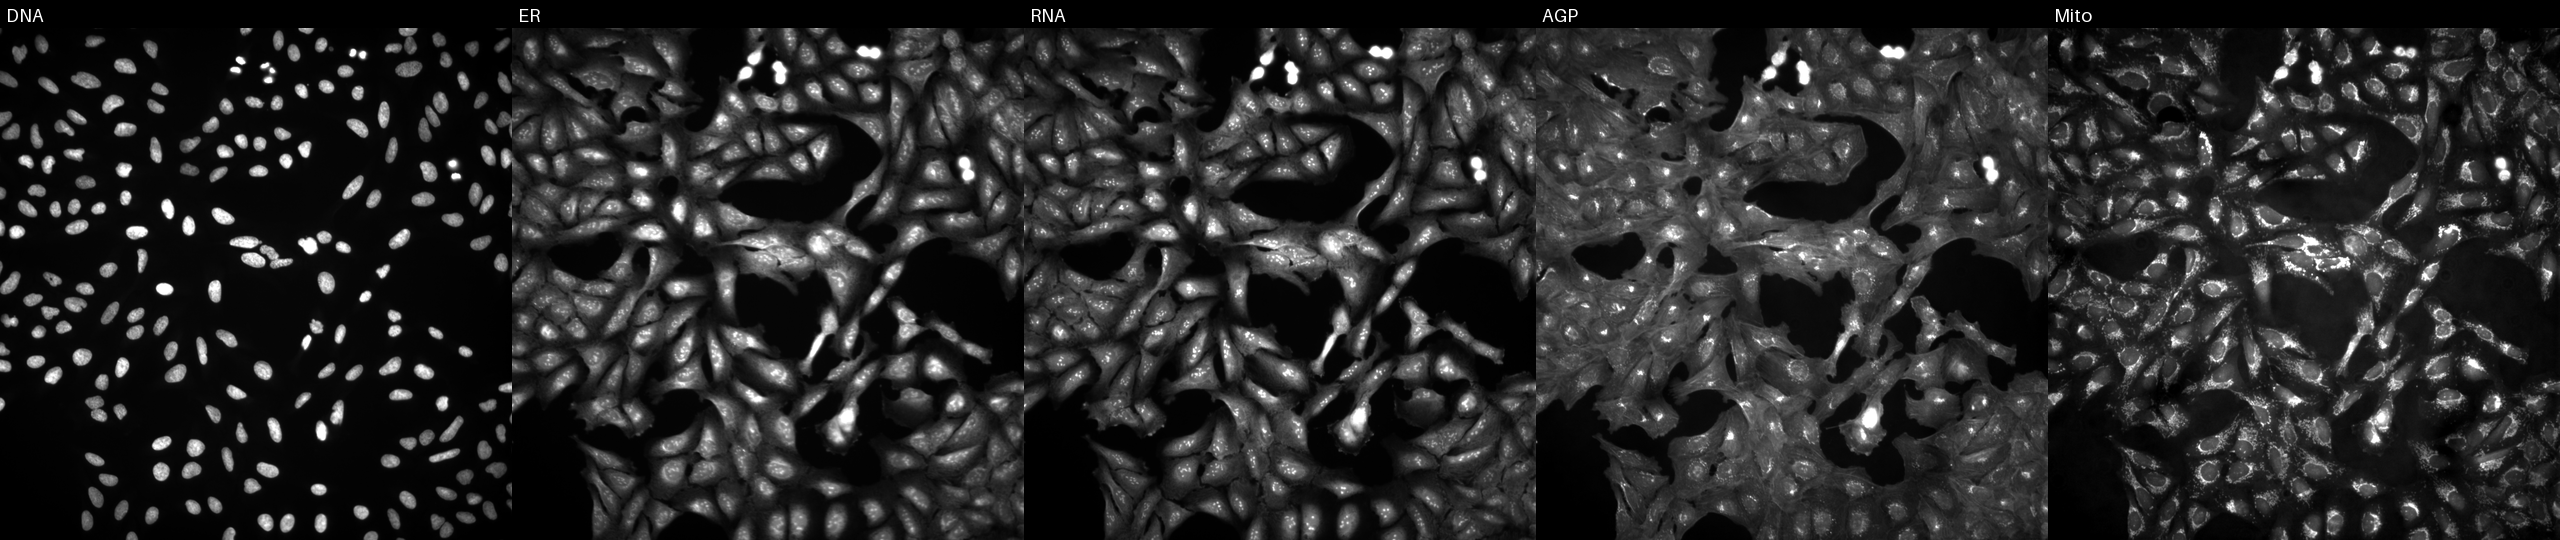
From left to right: Hoechst 33342, concanavalin A, SYTO 14, phalloidin and WGA, MitoTracker. U2OS osteosarcoma cells in an empty control well (no perturbation). Cell Painting assay, JUMP-CP dataset.